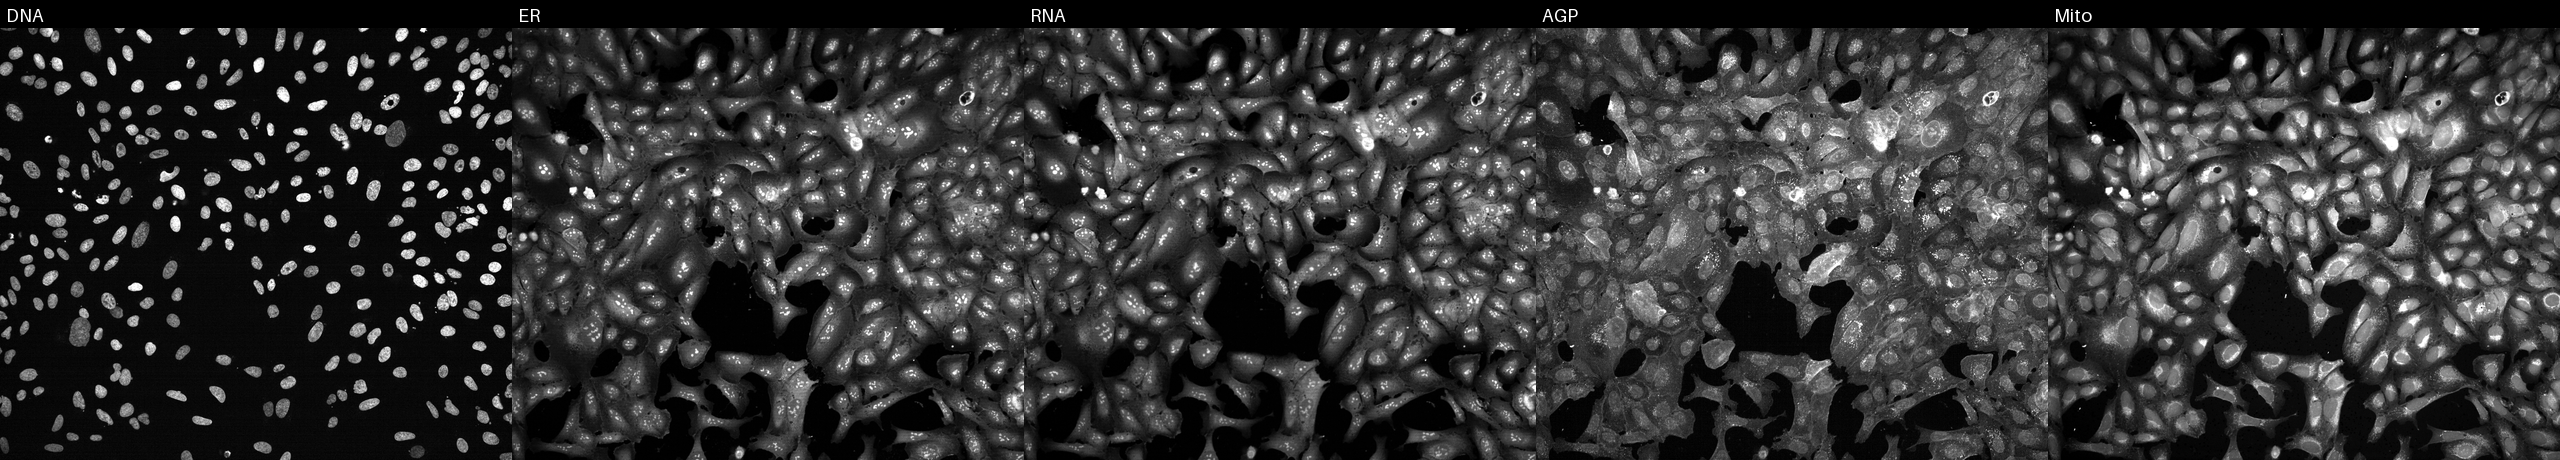
High-content fluorescence microscopy (Cell Painting). Cell line: U2OS. Perturbation: CRISPR-edited to disrupt CS (JUMP id JCP2022_801521). Panels show, left to right, DNA (nuclei); ER (endoplasmic reticulum); RNA (nucleoli and cytoplasmic RNA); AGP (actin cytoskeleton, Golgi, and plasma membrane); Mito (mitochondria). Source 13, plate CP-CC9-R1-01, well P07.